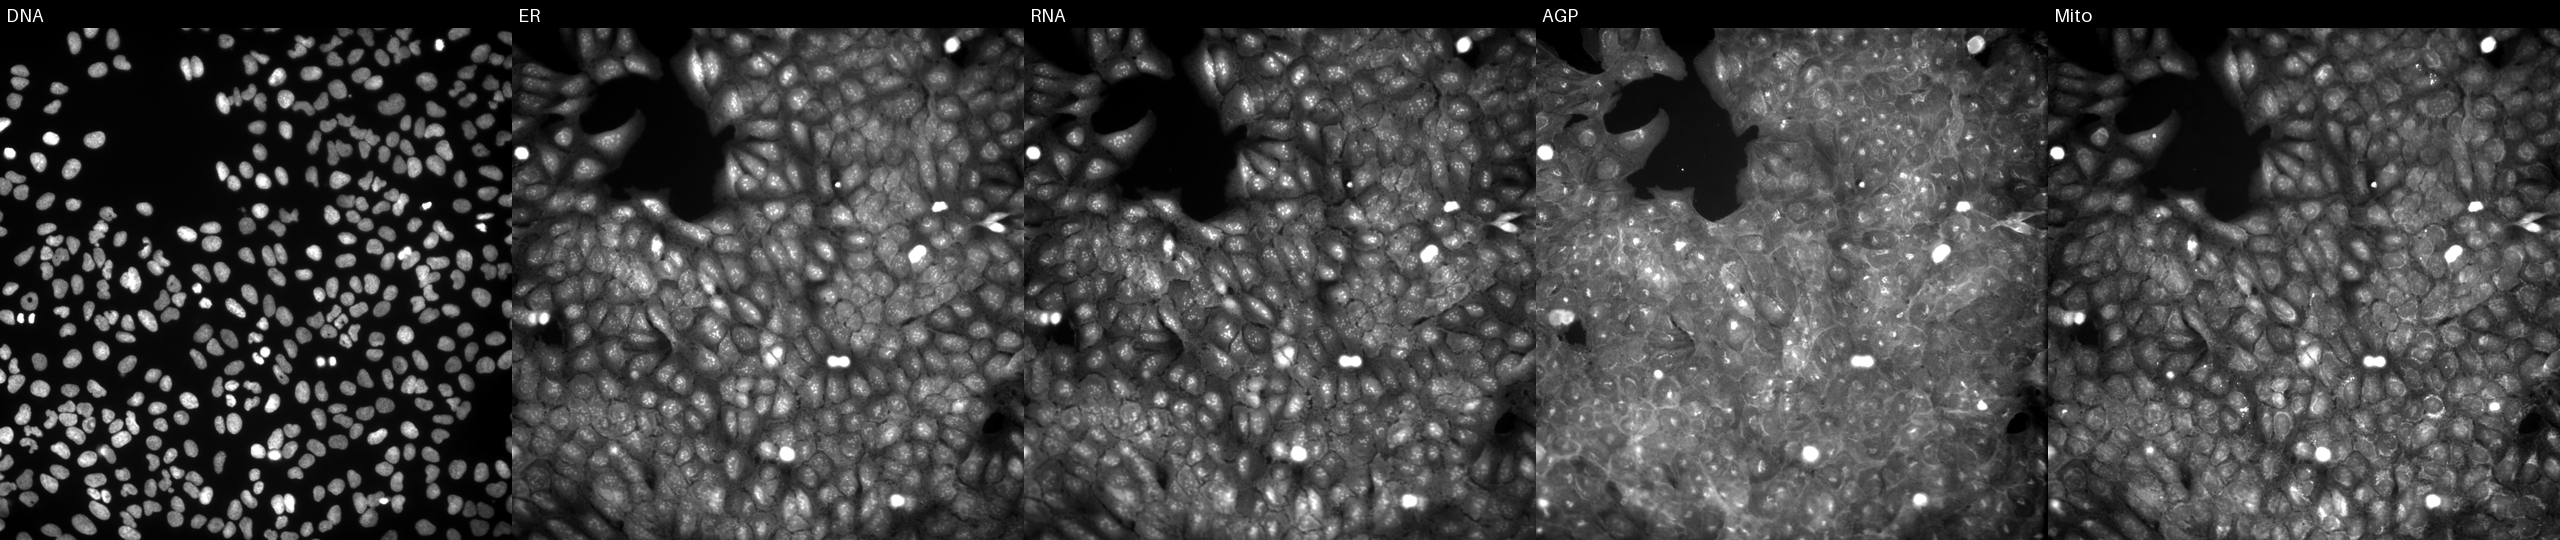
High-content fluorescence microscopy (Cell Painting). Cell line: U2OS. Perturbation: exposed to DMSO alone as a negative control. The five panels, left to right, show DNA, ER, RNA, AGP, and Mito.